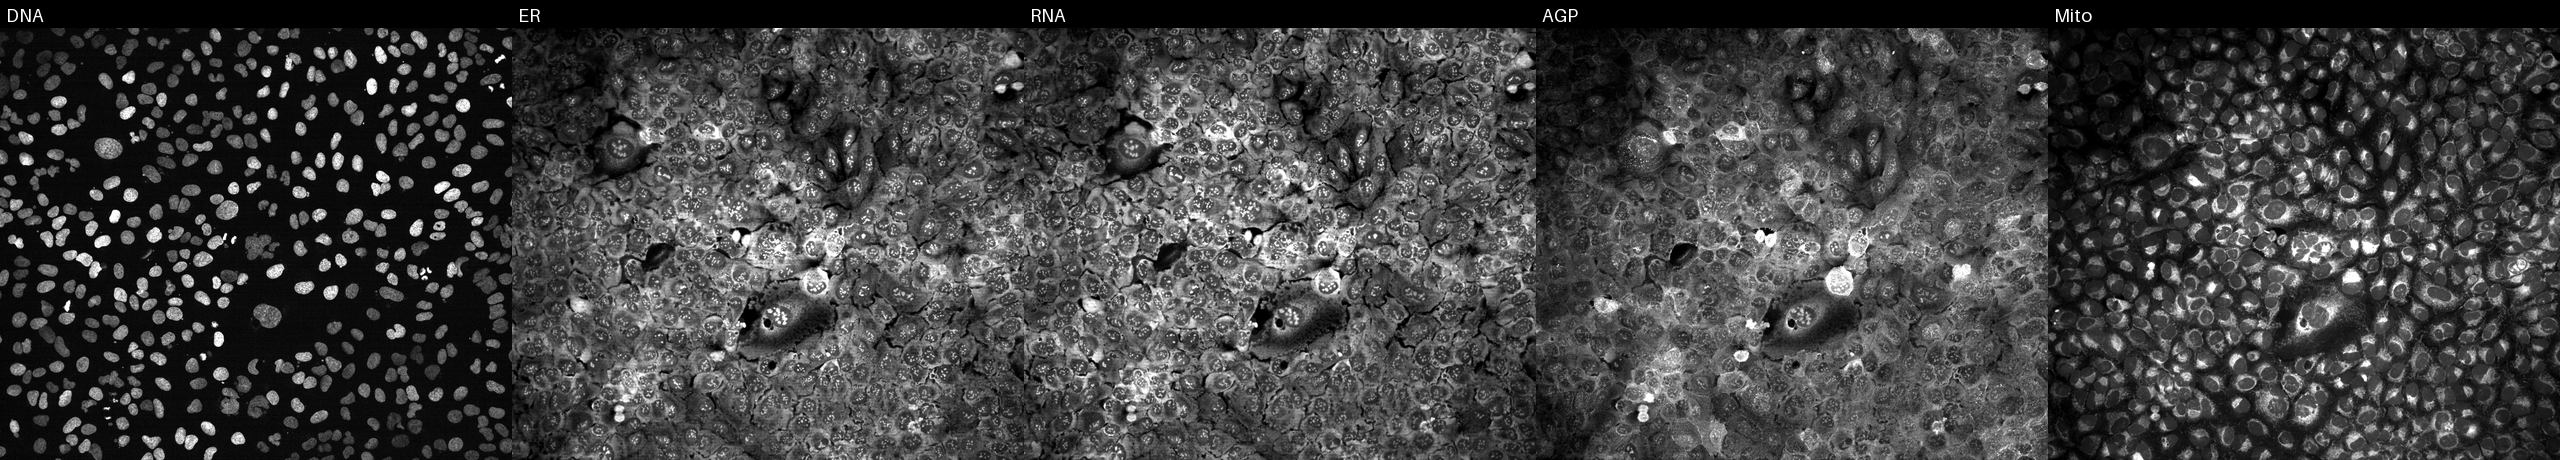
Five-channel Cell Painting image of U2OS cells CRISPR-edited to disrupt ALOX5 (JUMP id JCP2022_800421). Panels show, left to right, Hoechst 33342, concanavalin A, SYTO 14, phalloidin and WGA, MitoTracker.